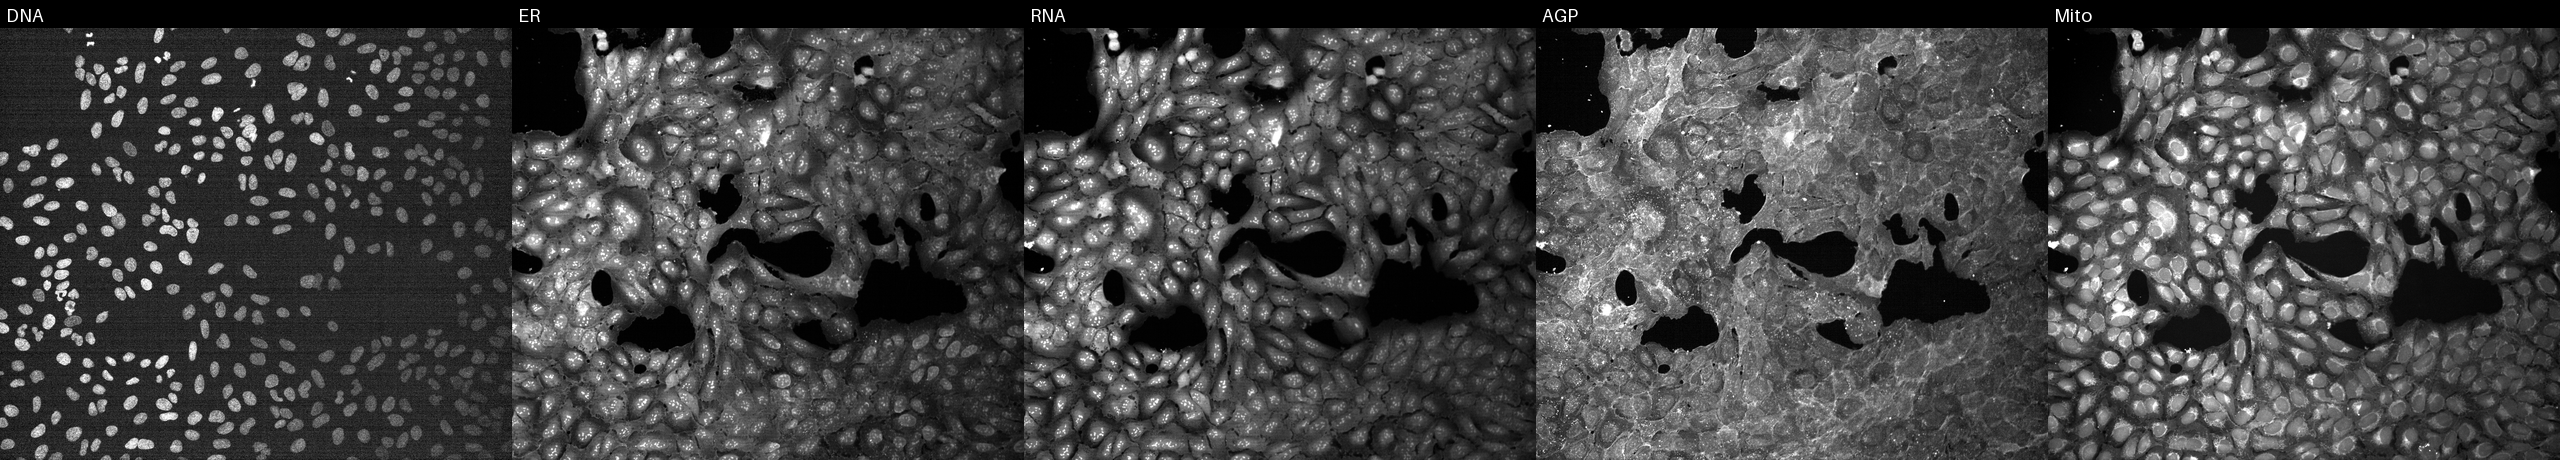
This image strip shows the five Cell Painting channels for a single field of U2OS cells treated with a small-molecule compound (InChIKey PHSPJQZRQAJPPF-UHFFFAOYSA-N) [SMILES: CNCCc1c[nH]cn1] (JUMP id JCP2022_068660). Channels (left→right): Hoechst 33342, concanavalin A, SYTO 14, phalloidin and WGA, MitoTracker. Source 7, plate CP1-SC1-25, well B23.